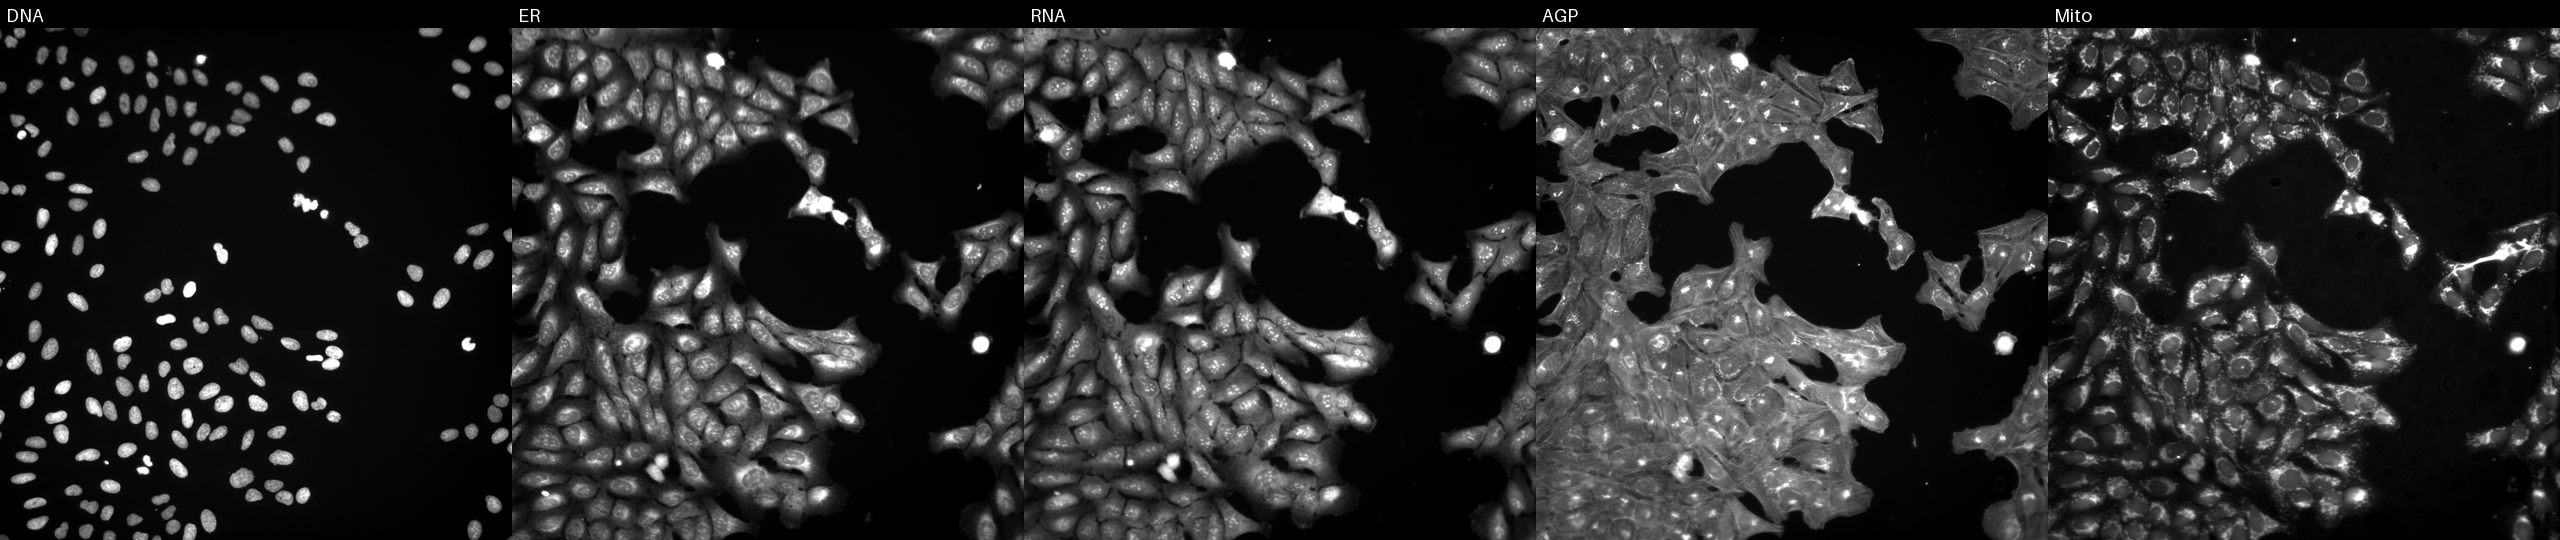
Panels show, left to right, DNA (nuclei); ER (endoplasmic reticulum); RNA (nucleoli and cytoplasmic RNA); AGP (actin cytoskeleton, Golgi, and plasma membrane); Mito (mitochondria). U2OS osteosarcoma cells exposed to a small-molecule compound. Cell Painting assay, JUMP-CP dataset.